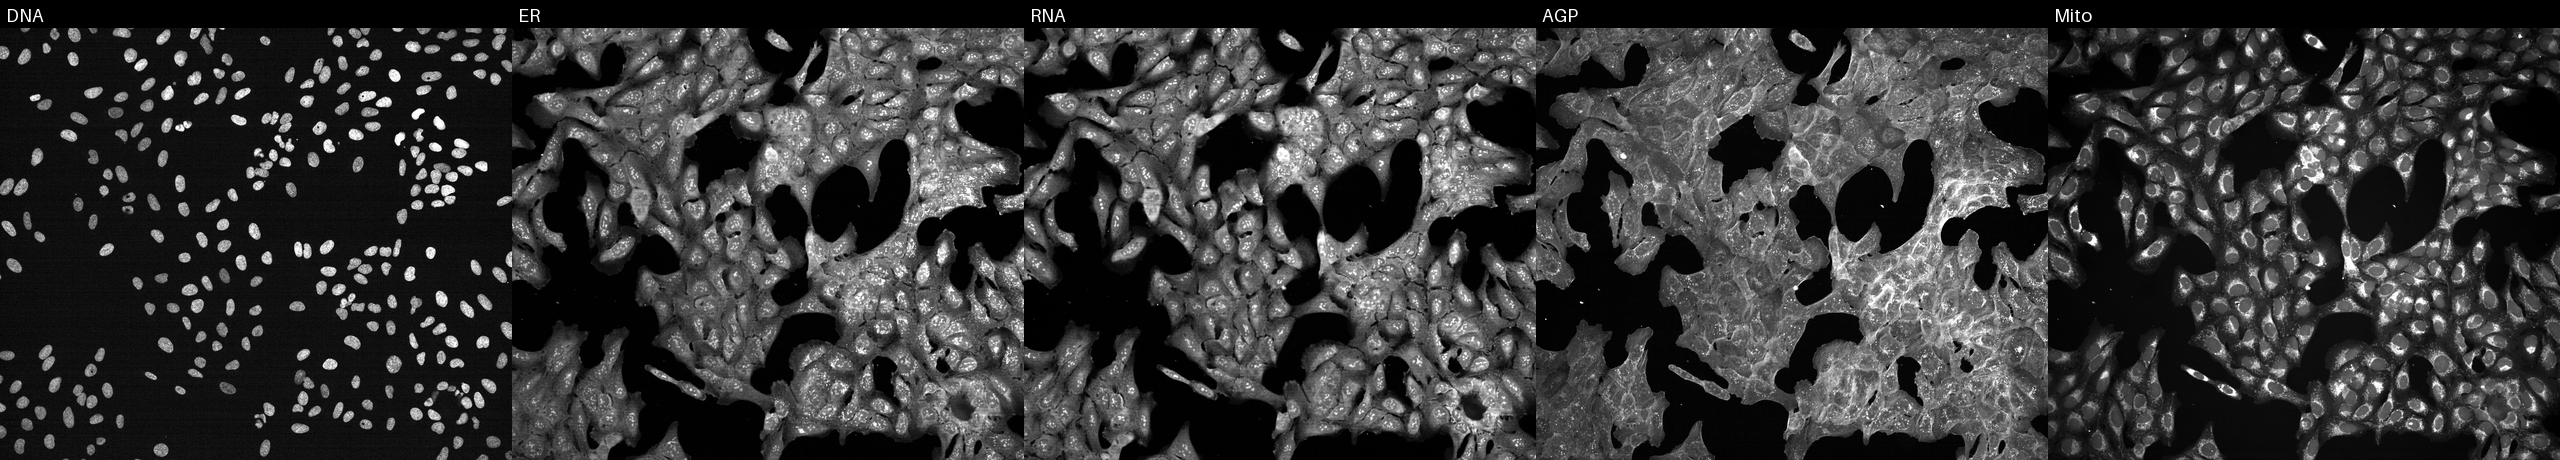
This image strip shows the five Cell Painting channels for a single field of U2OS cells treated with a small-molecule compound (InChIKey XRVDGNKRPOAQTN-UHFFFAOYSA-N) (JUMP id JCP2022_105621). Panels show, left to right, DNA, ER, RNA, AGP, and Mito.